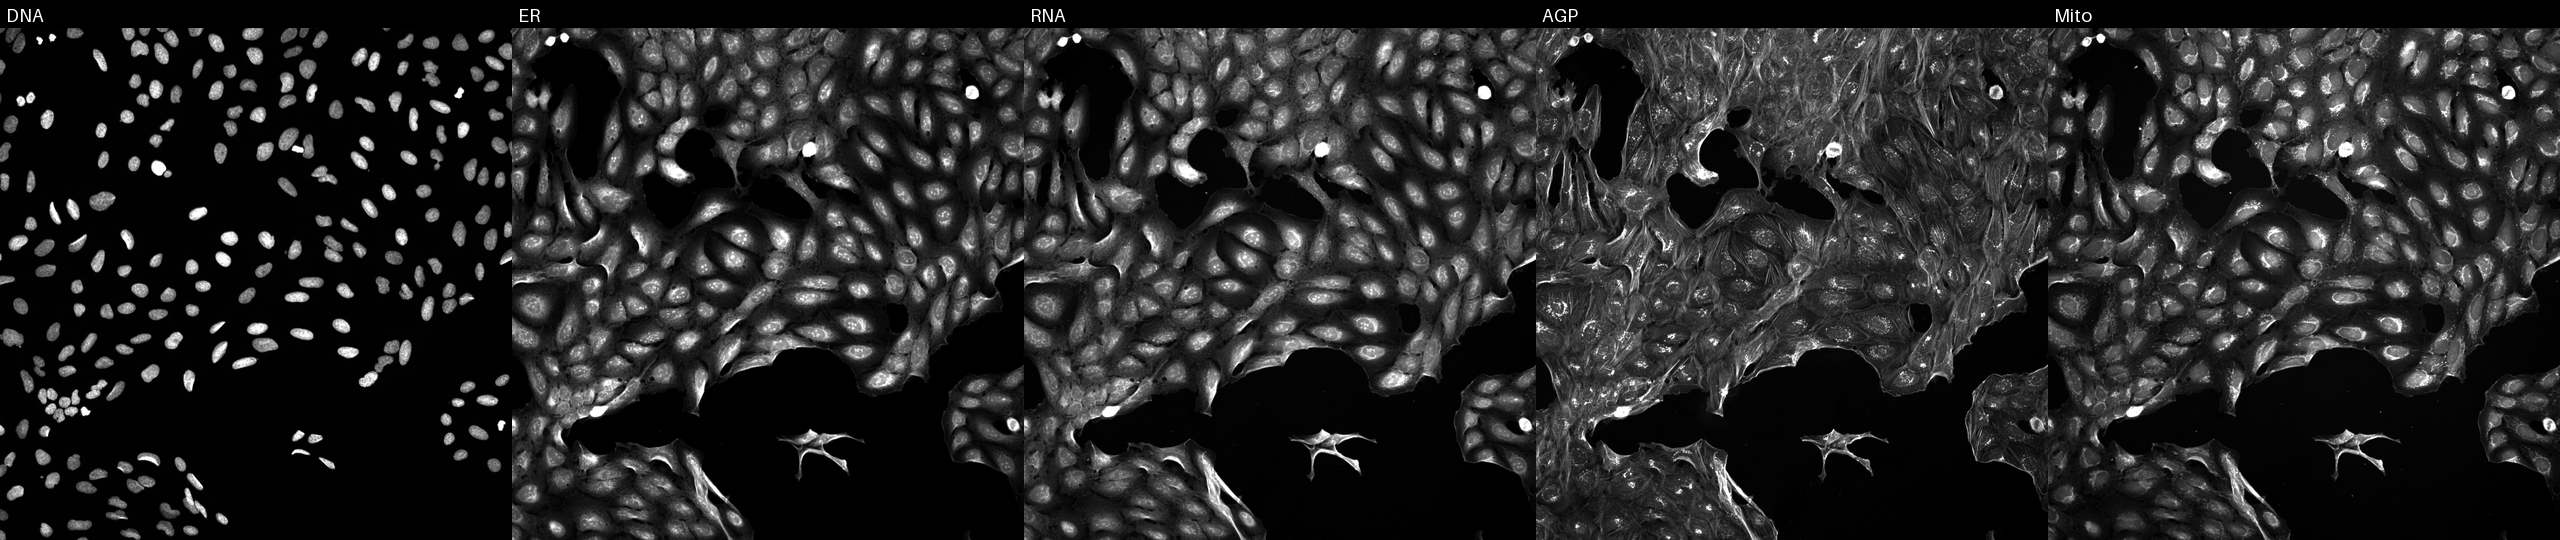
This image strip shows the five Cell Painting channels for a single field of U2OS cells treated with a small-molecule compound. Panels show, left to right, Hoechst 33342, concanavalin A, SYTO 14, phalloidin and WGA, MitoTracker. Source 5, plate APTJUM105, well H15.